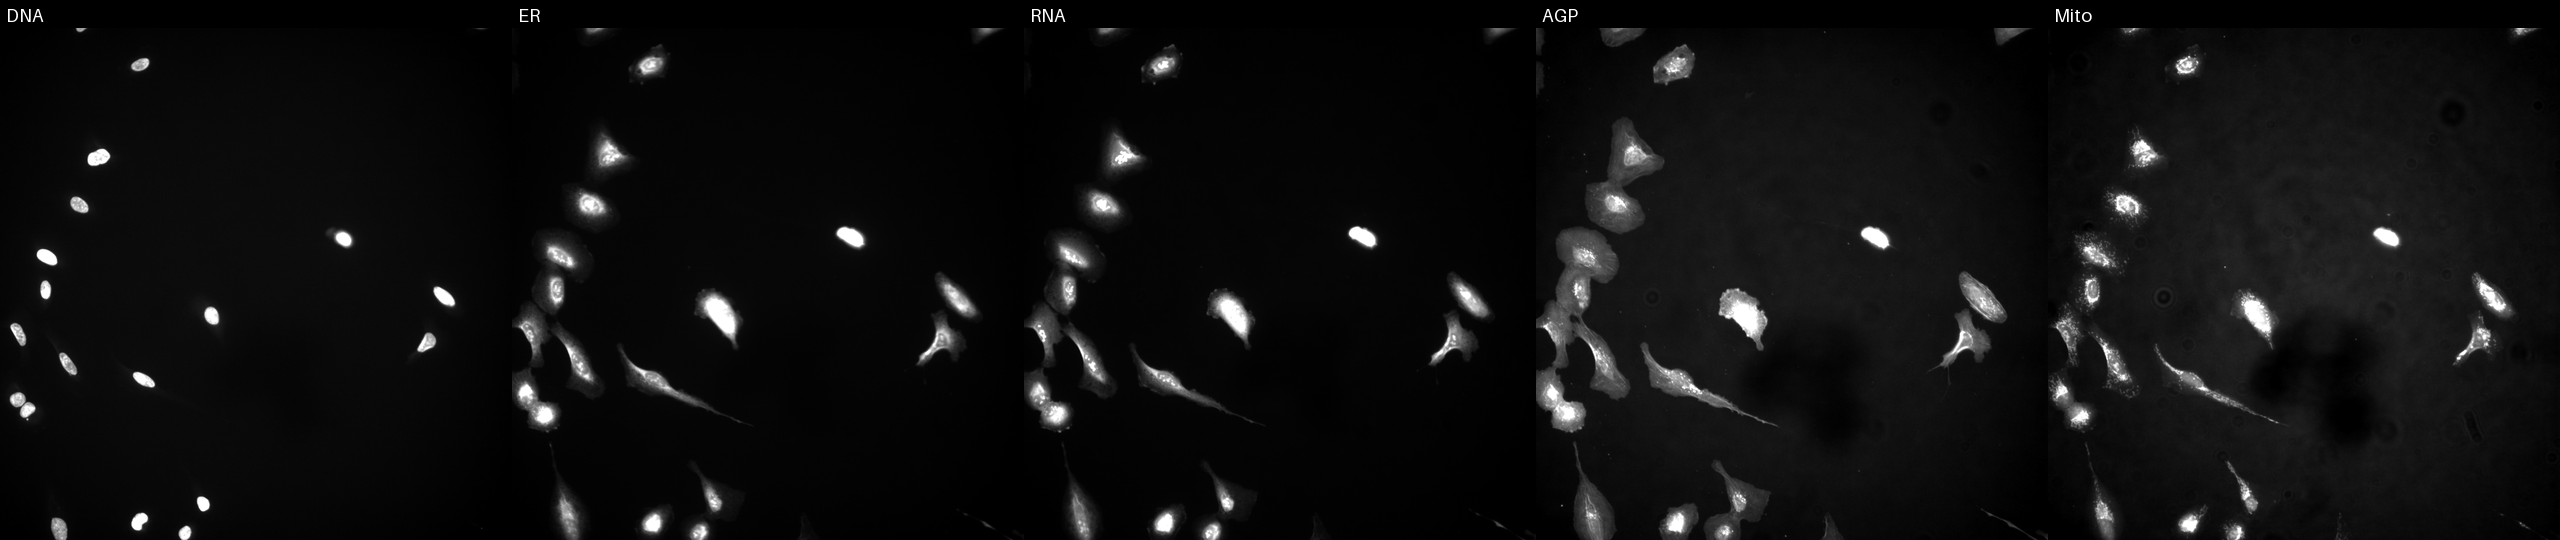
Five-channel Cell Painting image of U2OS cells overexpressing RPL13A via ORF transduction. Channels (left→right): DNA (nuclei); ER (endoplasmic reticulum); RNA (nucleoli and cytoplasmic RNA); AGP (actin cytoskeleton, Golgi, and plasma membrane); Mito (mitochondria). Source 4, plate BR00124790, well H14.